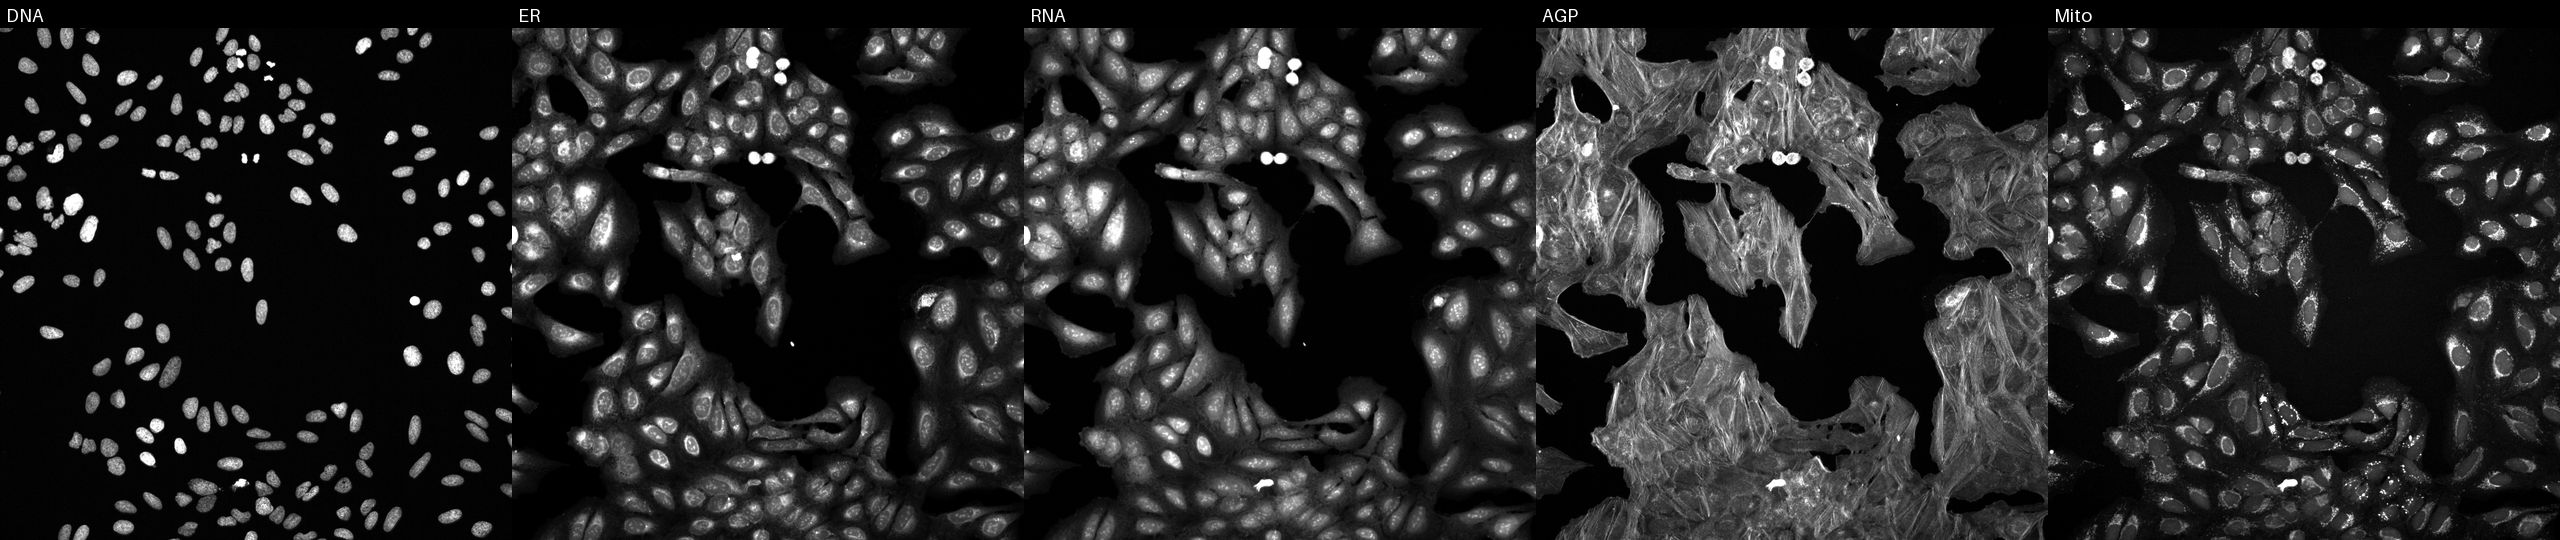
The five panels, left to right, show DNA (nuclei); ER (endoplasmic reticulum); RNA (nucleoli and cytoplasmic RNA); AGP (actin cytoskeleton, Golgi, and plasma membrane); Mito (mitochondria). U2OS osteosarcoma cells treated with a small-molecule compound (InChIKey BNMAHAFVDJEKDI-UHFFFAOYSA-N). Cell Painting assay, JUMP-CP dataset. Source 6, plate 110000293083, well M10.